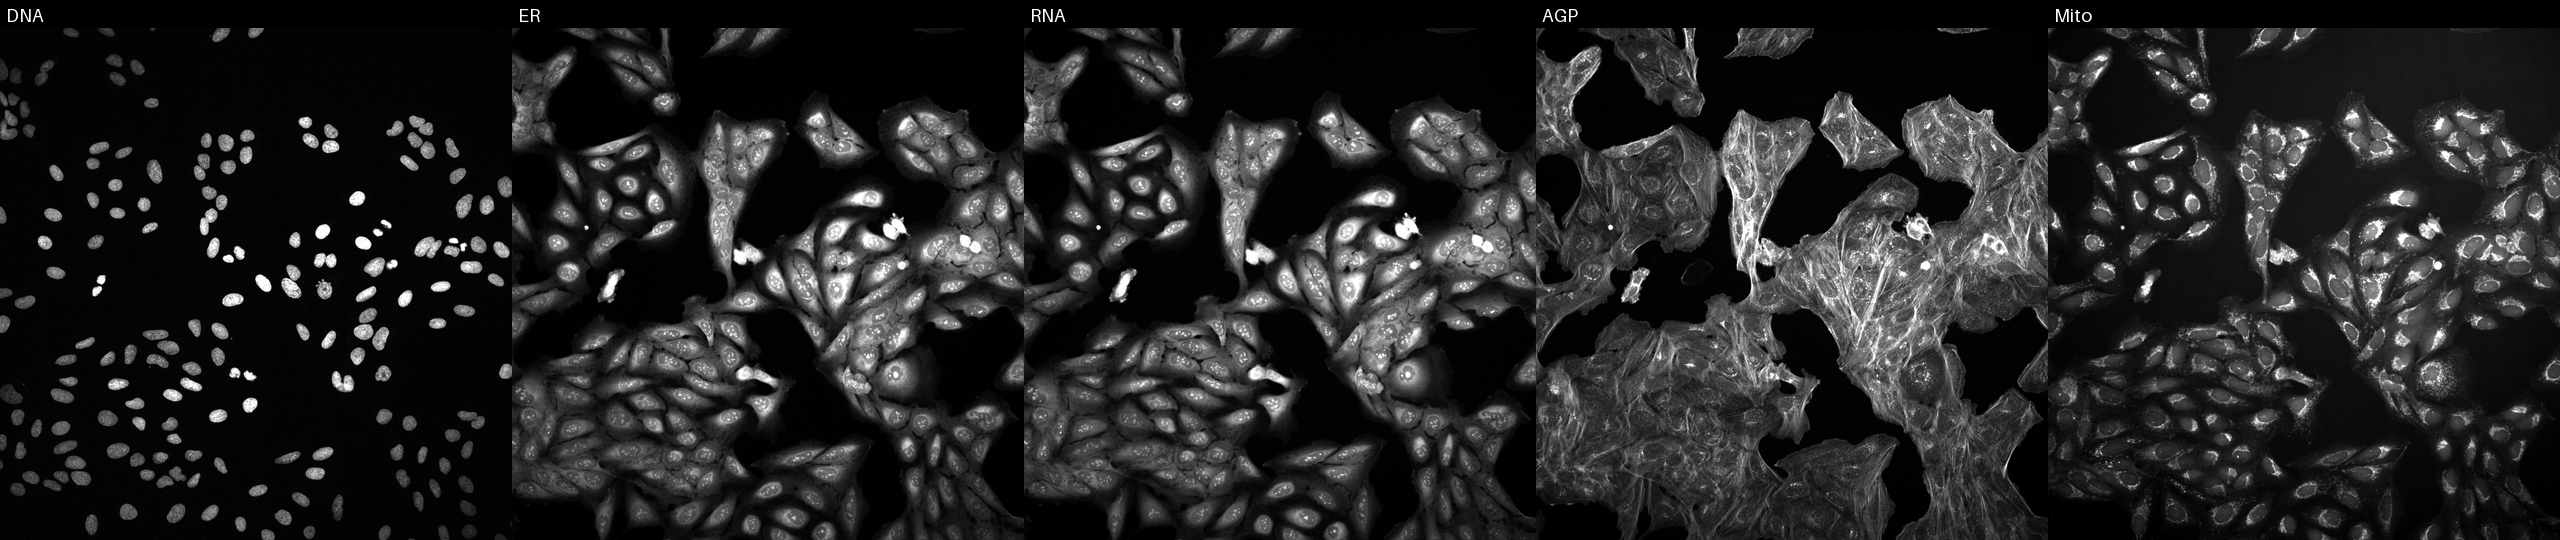
High-content fluorescence microscopy (Cell Painting). Cell line: U2OS. Perturbation: exposed to a small-molecule compound (InChIKey UFJGFNHRMPMALC-UHFFFAOYSA-N) [SMILES: CCOC(=O)c1c2c3c(cccc3[nH]c1=O)C(=O)c1ccccc1-2] (JUMP id JCP2022_088849). From left to right: DNA, ER, RNA, AGP, and Mito.